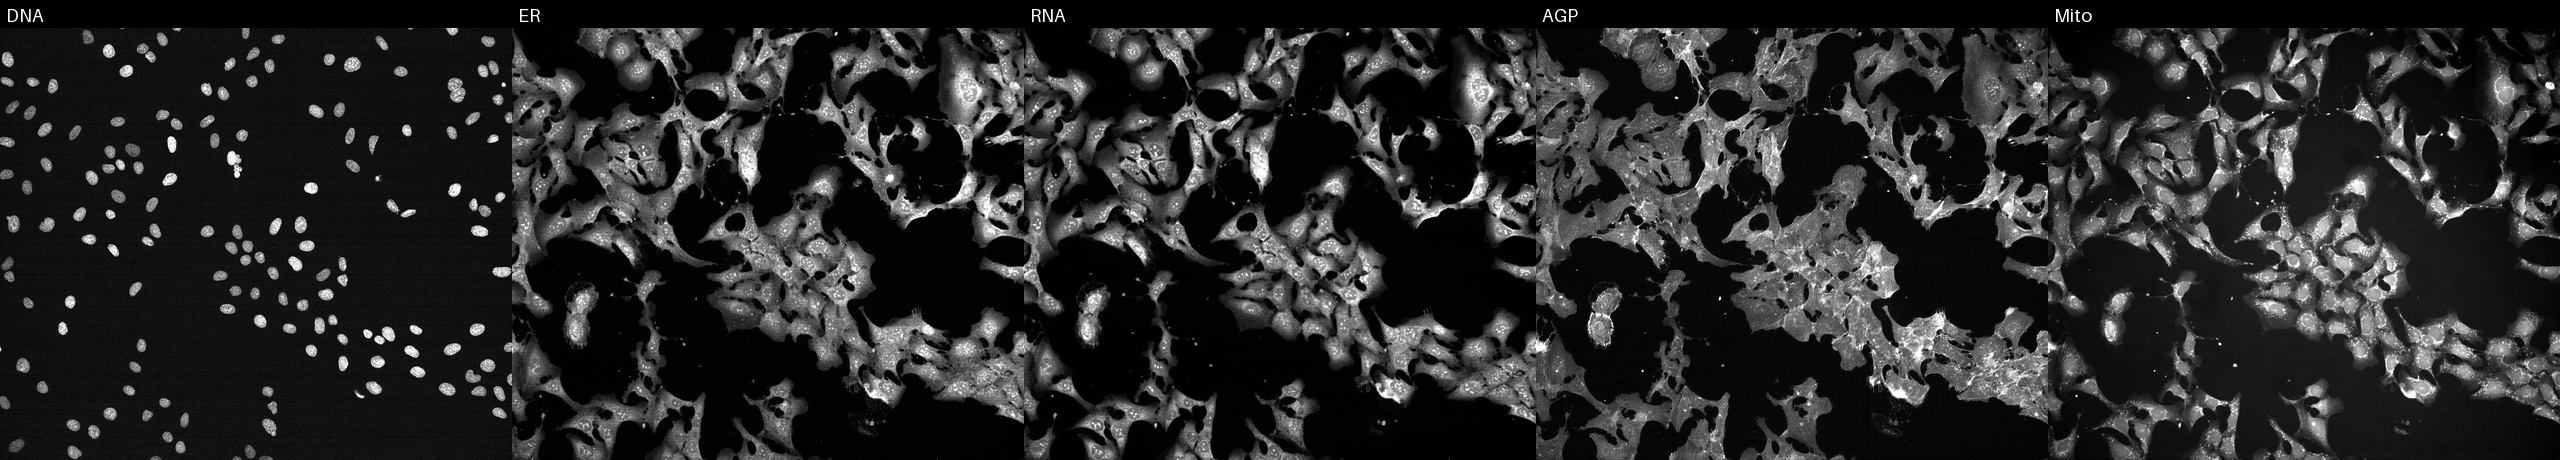
U2OS cells, Cell Painting assay, perturbed with a small-molecule compound (JUMP id JCP2022_017914). The five panels, left to right, show Hoechst 33342, concanavalin A, SYTO 14, phalloidin and WGA, MitoTracker. Each panel is percentile-stretched 16-bit fluorescence.